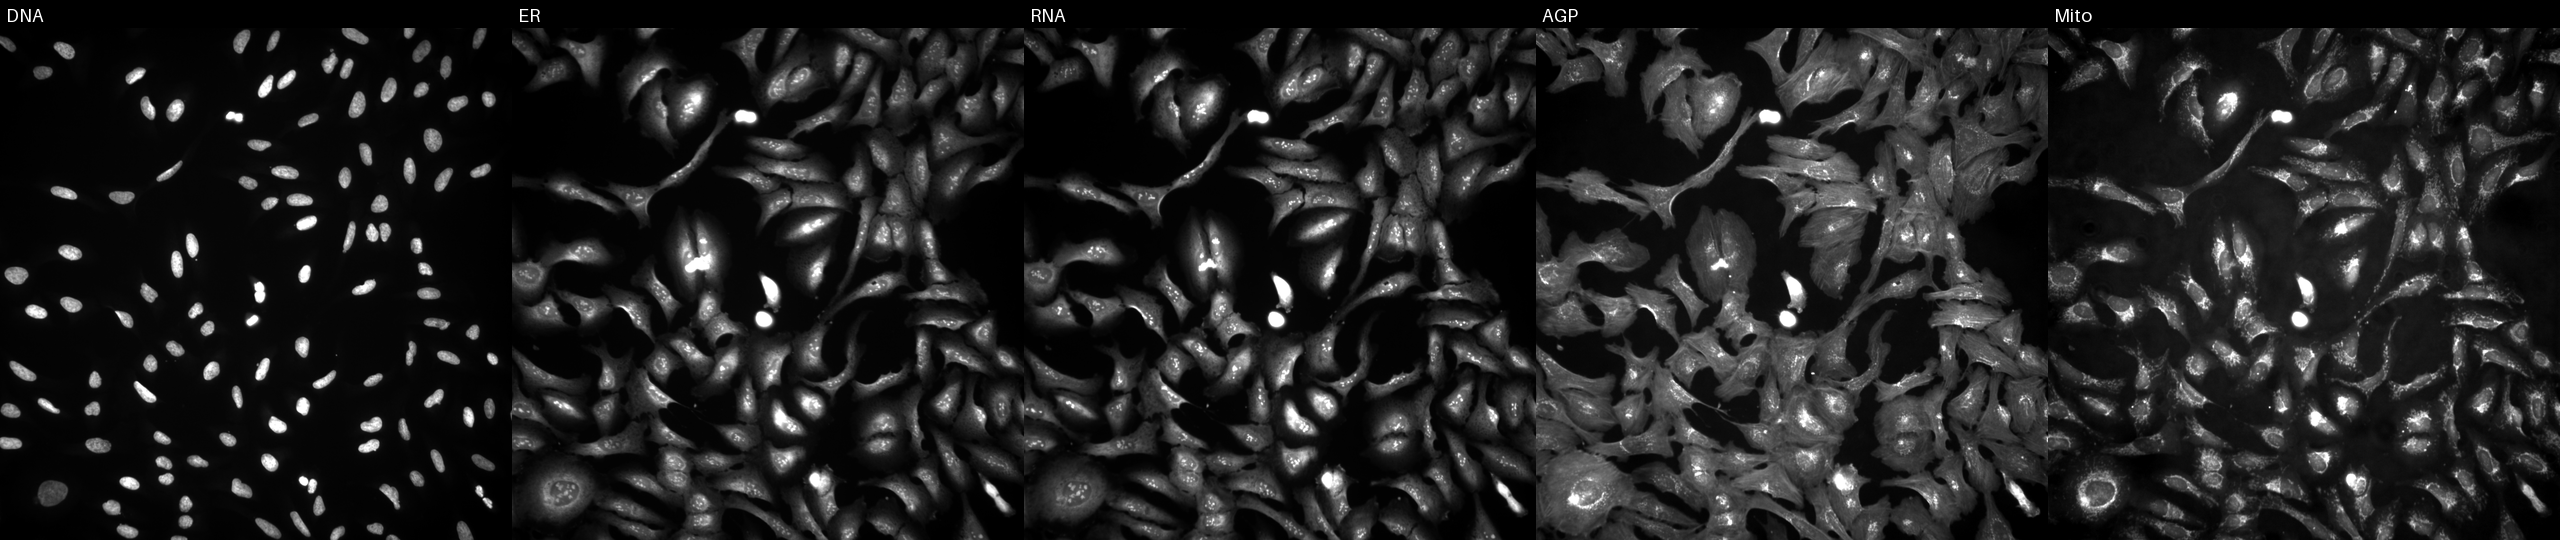
Five-channel Cell Painting image of U2OS cells overexpressing LSP1P3 via ORF transduction (JUMP id JCP2022_909703). Panels show, left to right, DNA (nuclei); ER (endoplasmic reticulum); RNA (nucleoli and cytoplasmic RNA); AGP (actin cytoskeleton, Golgi, and plasma membrane); Mito (mitochondria). Source 4, plate BR00124784, well F09.